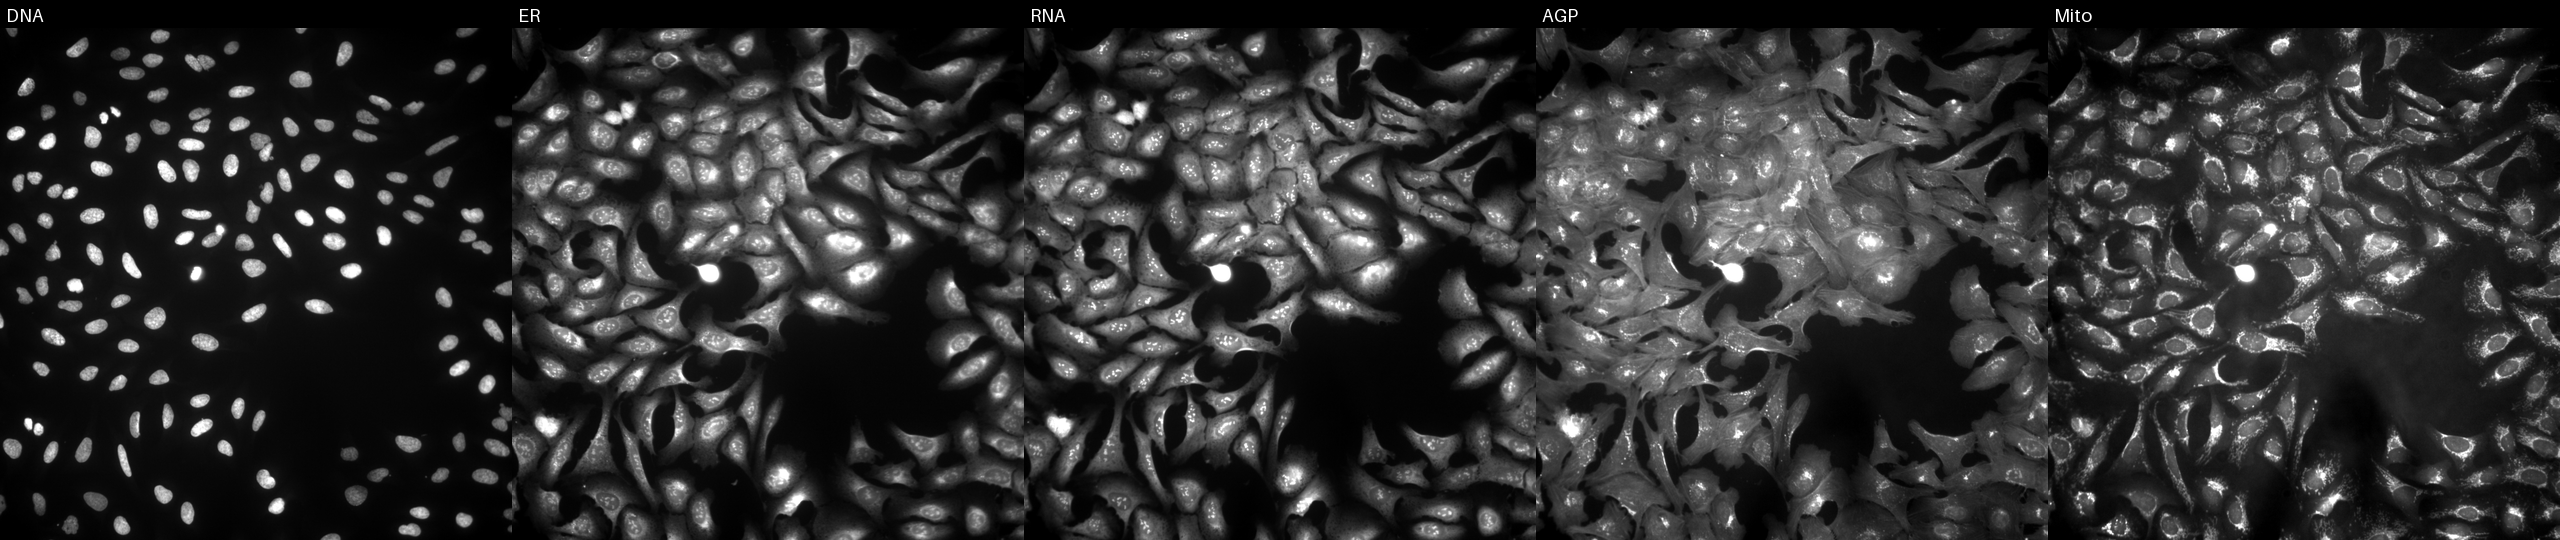
U2OS cells, Cell Painting assay, in an empty control well (no perturbation). Panels show, left to right, DNA, ER, RNA, AGP, and Mito. Each panel is percentile-stretched 16-bit fluorescence.